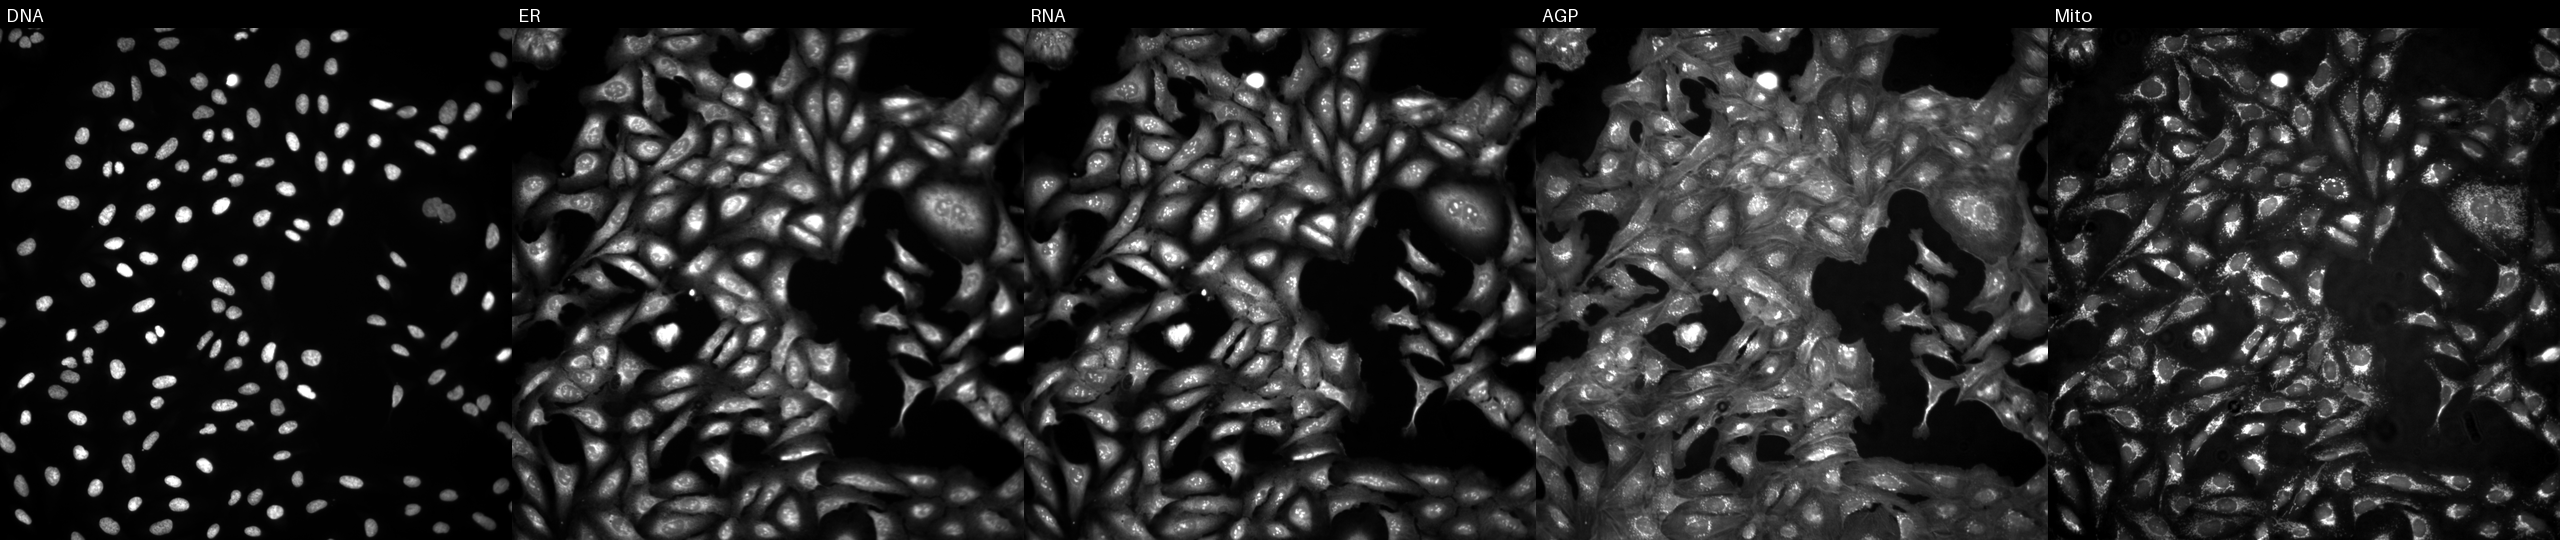
U2OS cells, Cell Painting assay, untreated (empty-well control). The five panels, left to right, show Hoechst 33342, concanavalin A, SYTO 14, phalloidin and WGA, MitoTracker. Each panel is percentile-stretched 16-bit fluorescence.